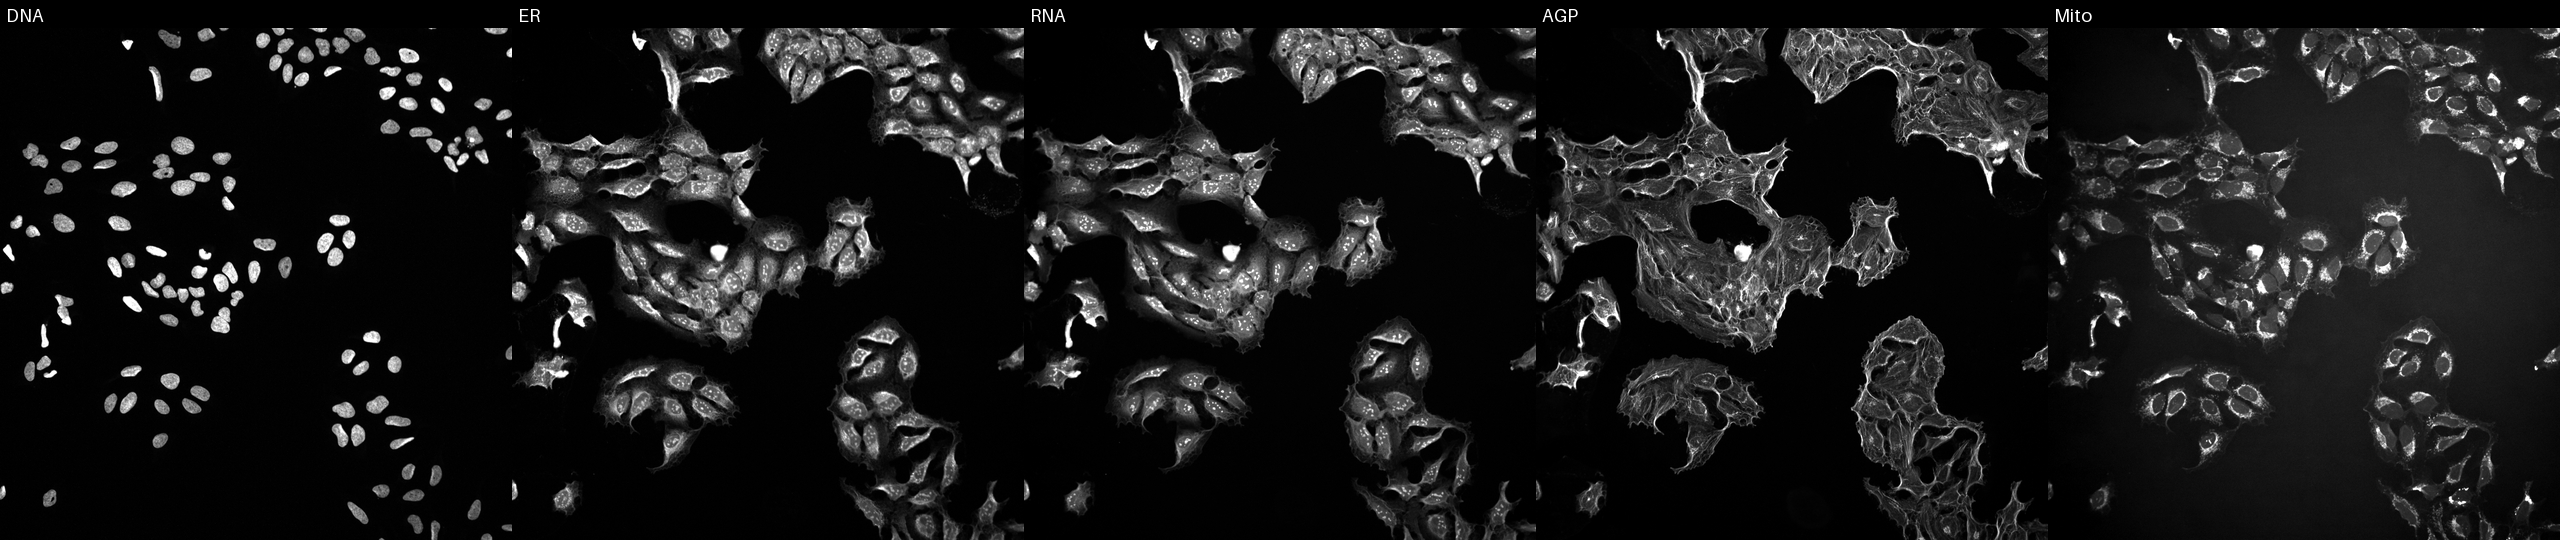
High-content fluorescence microscopy (Cell Painting). Cell line: U2OS. Perturbation: treated with a small-molecule compound [SMILES: CC(=O)Oc1cccc2c1C(=O)c1c(OC(C)=O)cc(C(=O)O)cc1C2=O] (JUMP id JCP2022_087562). Channels (left→right): Hoechst 33342, concanavalin A, SYTO 14, phalloidin and WGA, MitoTracker.